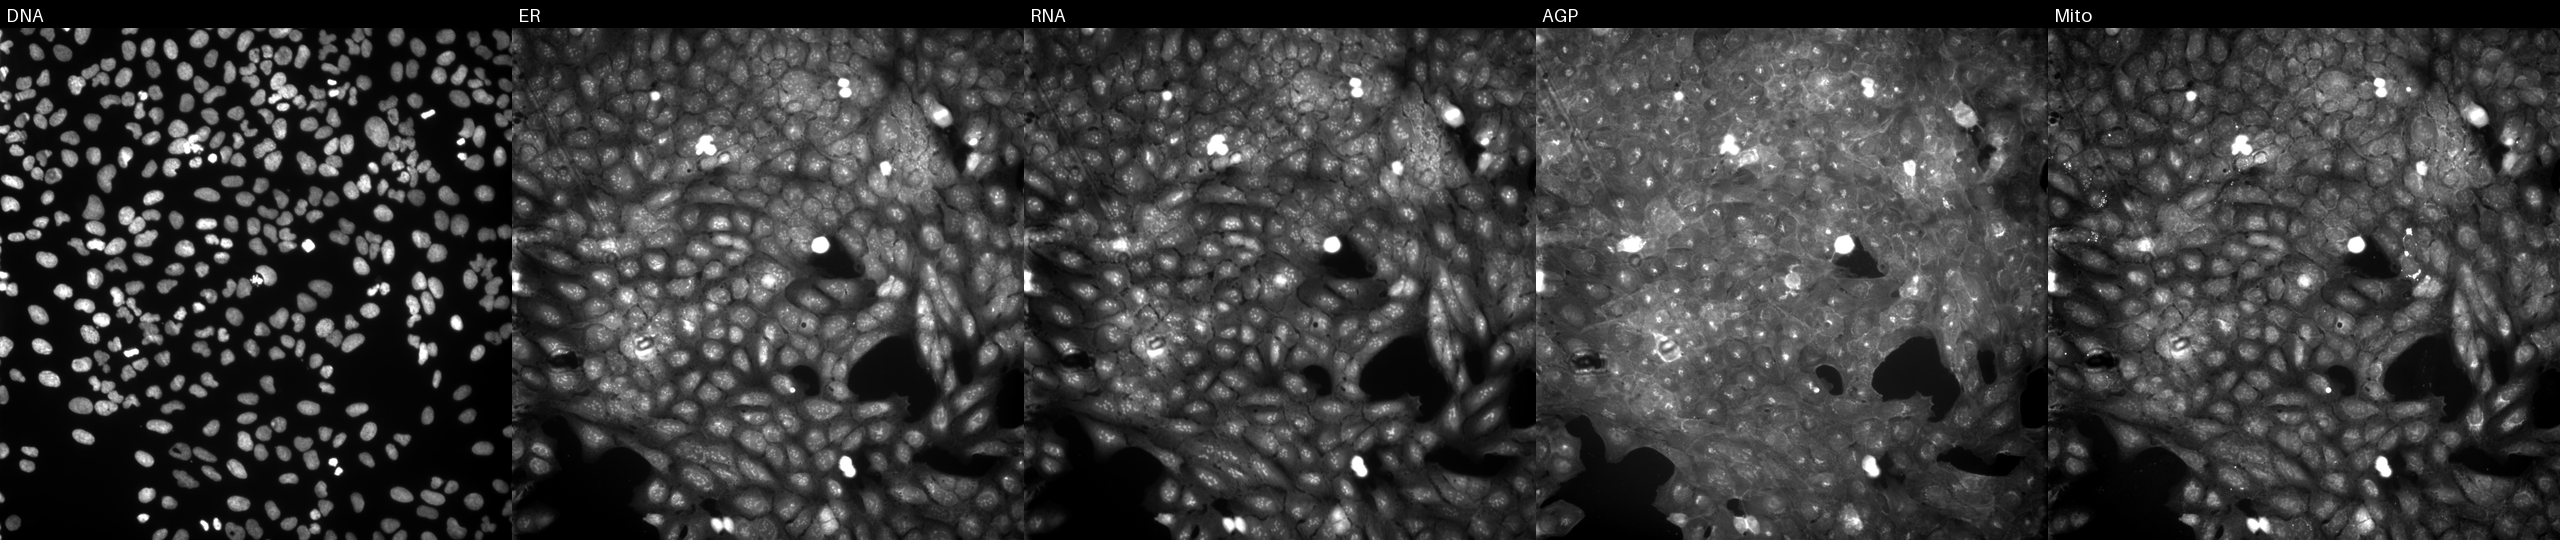
JUMP Cell Painting — COMPOUND plate. U2OS cells treated with a small-molecule compound. Channels (left→right): Hoechst 33342, concanavalin A, SYTO 14, phalloidin and WGA, MitoTracker. Source 9, plate GR00003382, well J21.